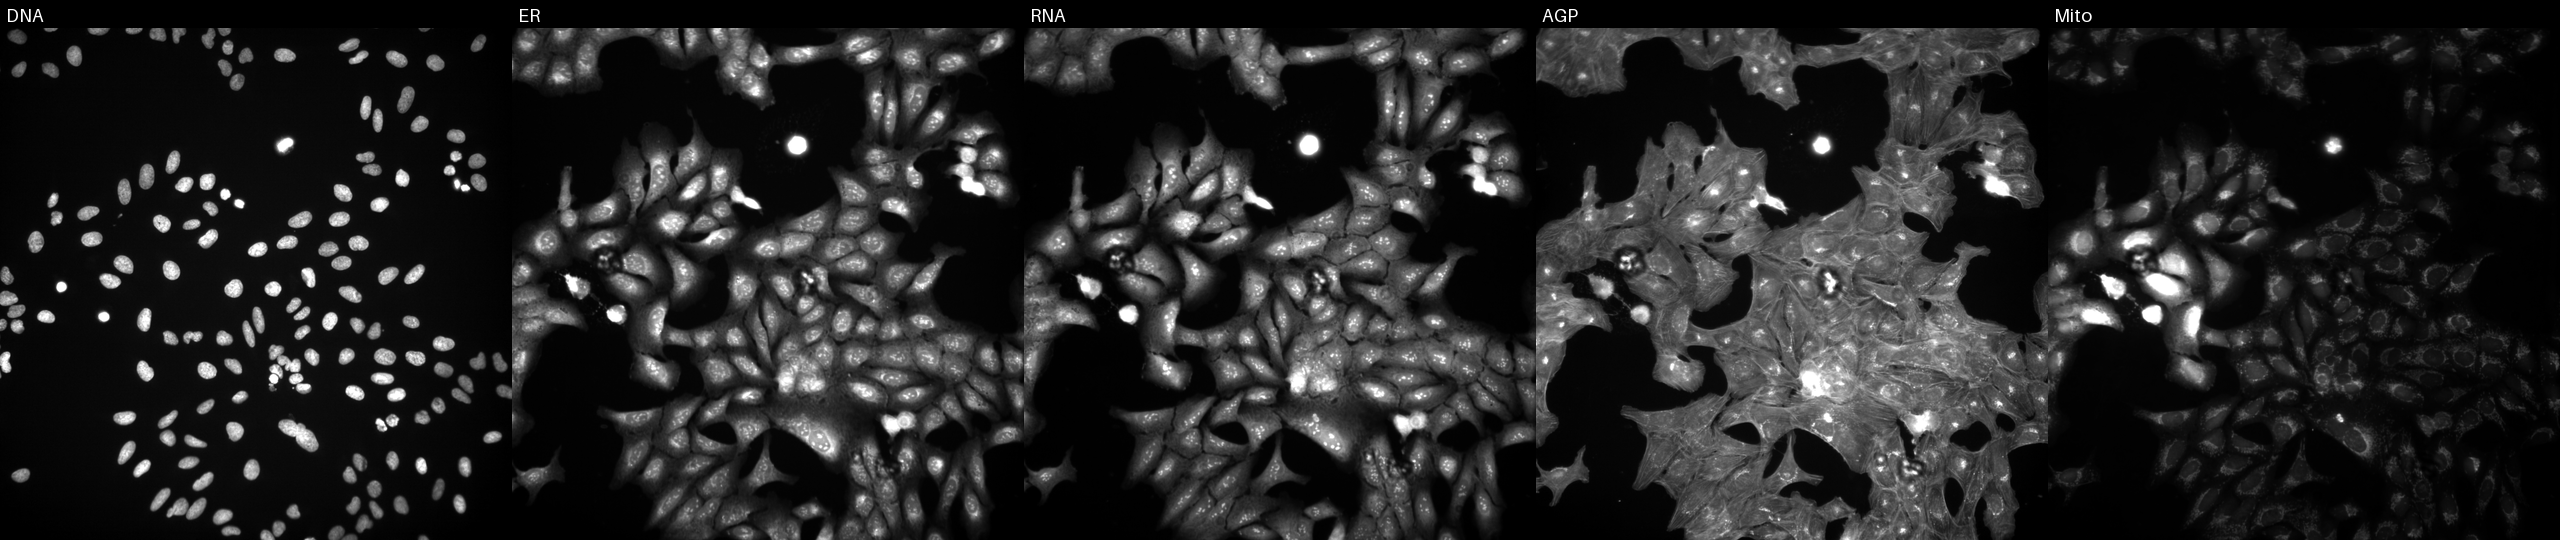
High-content fluorescence microscopy (Cell Painting). Cell line: U2OS. Perturbation: exposed to DMSO alone as a negative control. From left to right: DNA, ER, RNA, AGP, and Mito. Source 3, plate JCPQC051, well E08.